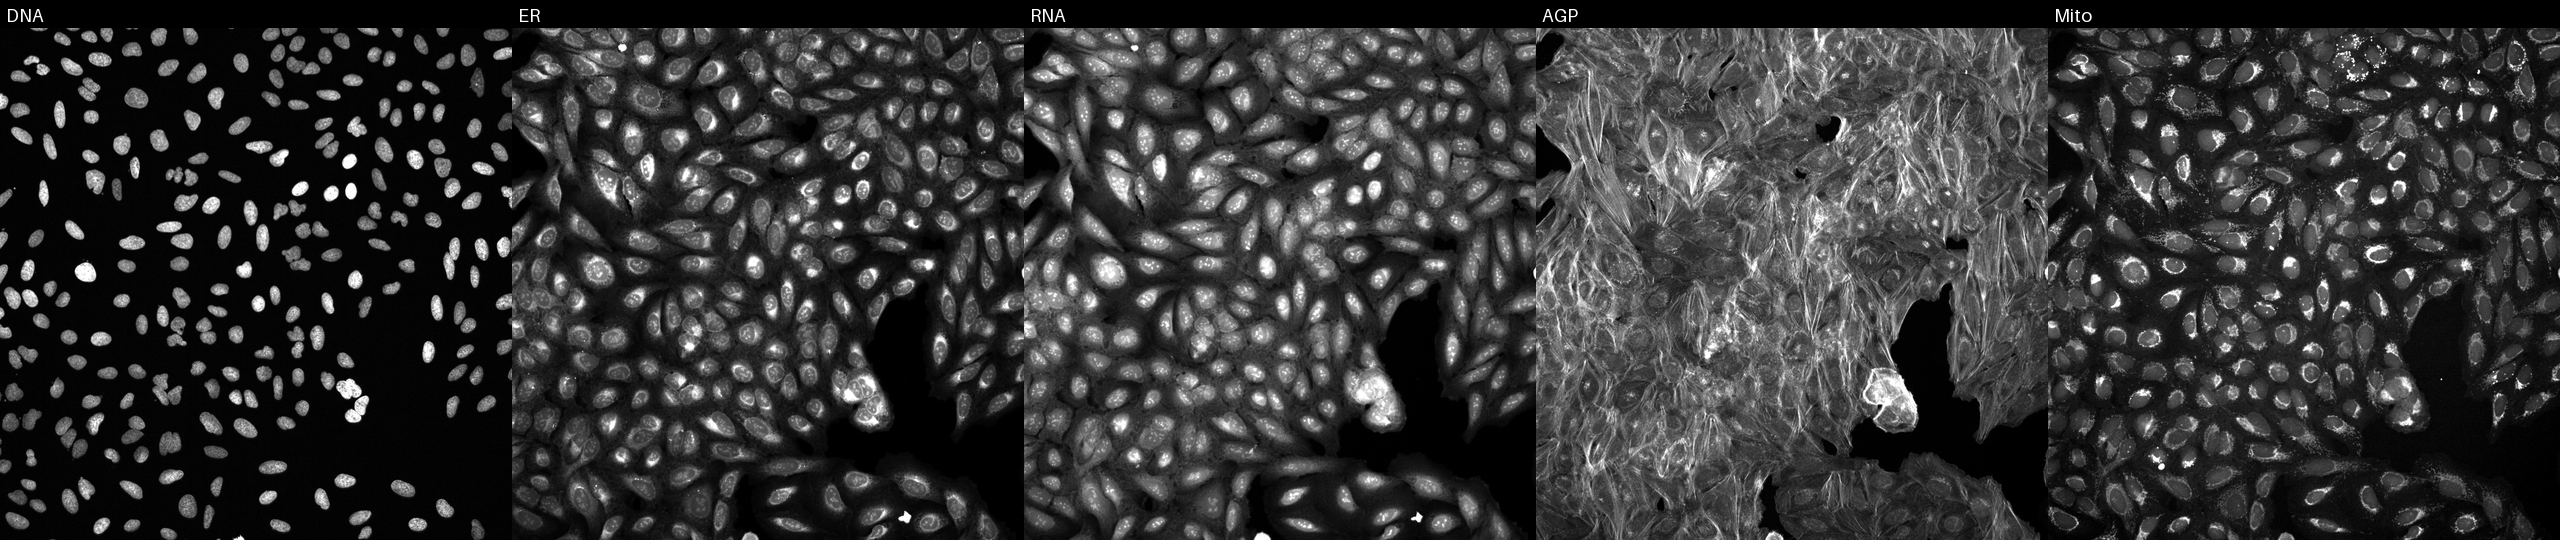
High-content fluorescence microscopy (Cell Painting). Cell line: U2OS. Perturbation: exposed to a small-molecule compound (JUMP id JCP2022_095237). From left to right: DNA (nuclei); ER (endoplasmic reticulum); RNA (nucleoli and cytoplasmic RNA); AGP (actin cytoskeleton, Golgi, and plasma membrane); Mito (mitochondria). Source 6, plate 110000293082, well I14.